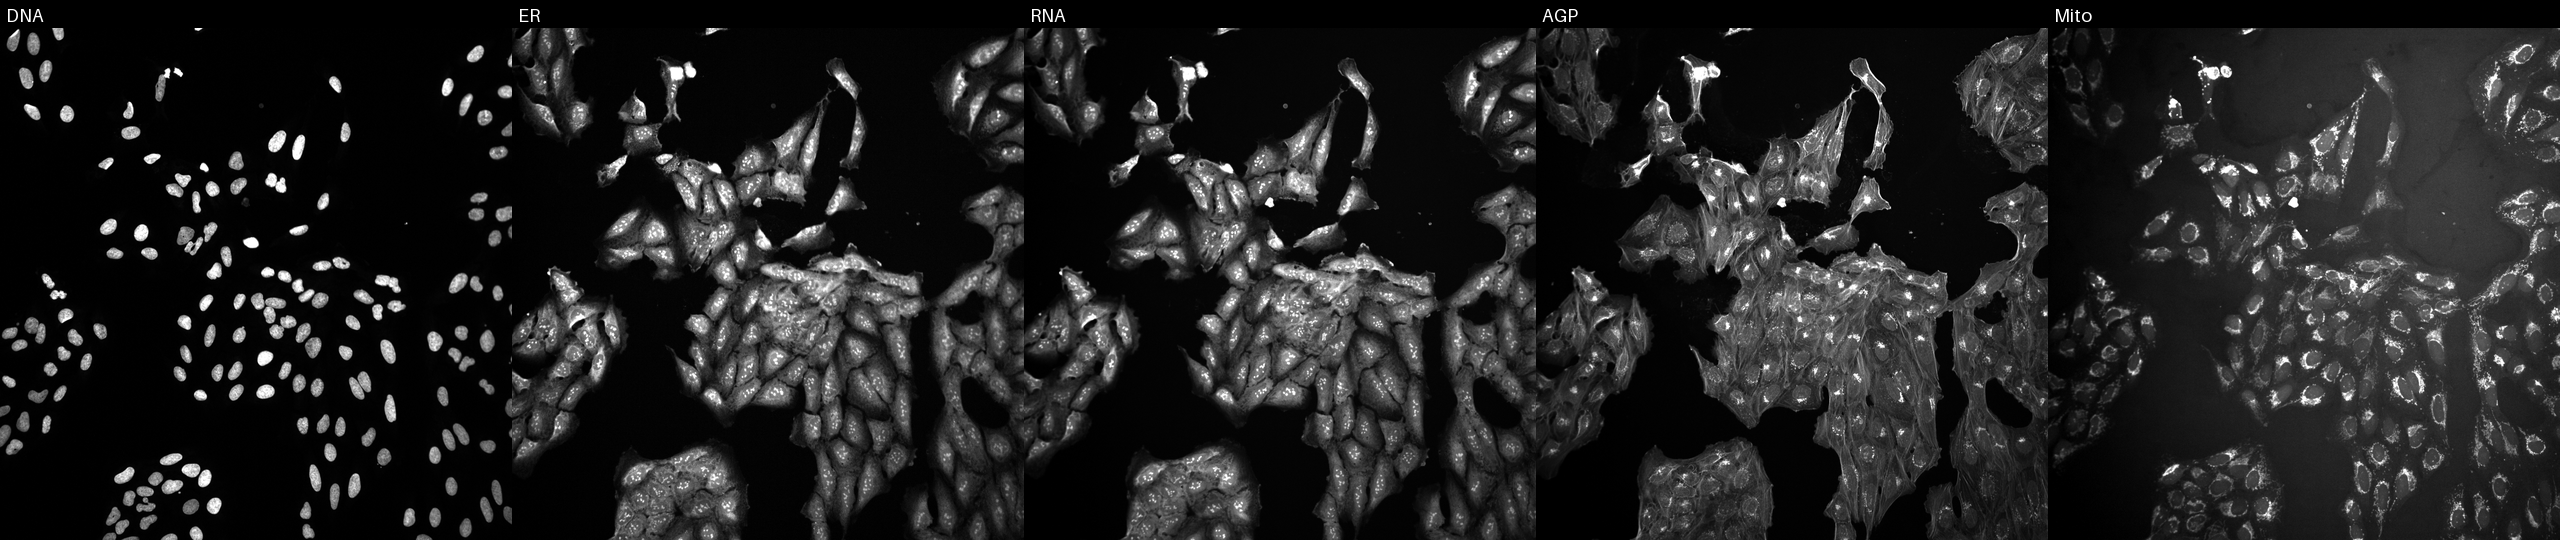
Five-channel Cell Painting image of U2OS cells perturbed with a small-molecule compound. The five panels, left to right, show Hoechst 33342, concanavalin A, SYTO 14, phalloidin and WGA, MitoTracker.